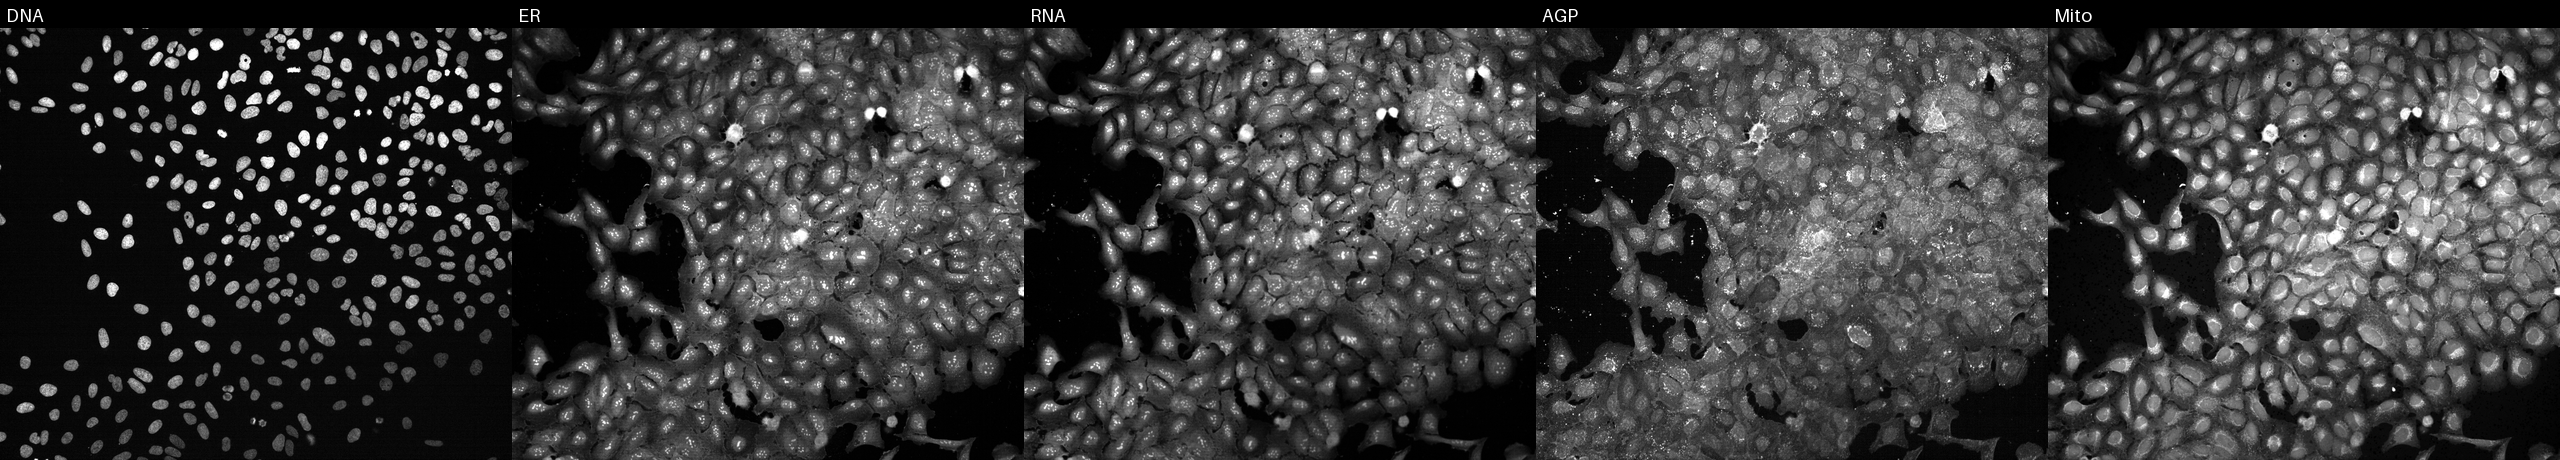
High-content fluorescence microscopy (Cell Painting). Cell line: U2OS. Perturbation: CRISPR-edited to disrupt GDI1 (JUMP id JCP2022_802660). The five panels, left to right, show Hoechst 33342, concanavalin A, SYTO 14, phalloidin and WGA, MitoTracker.